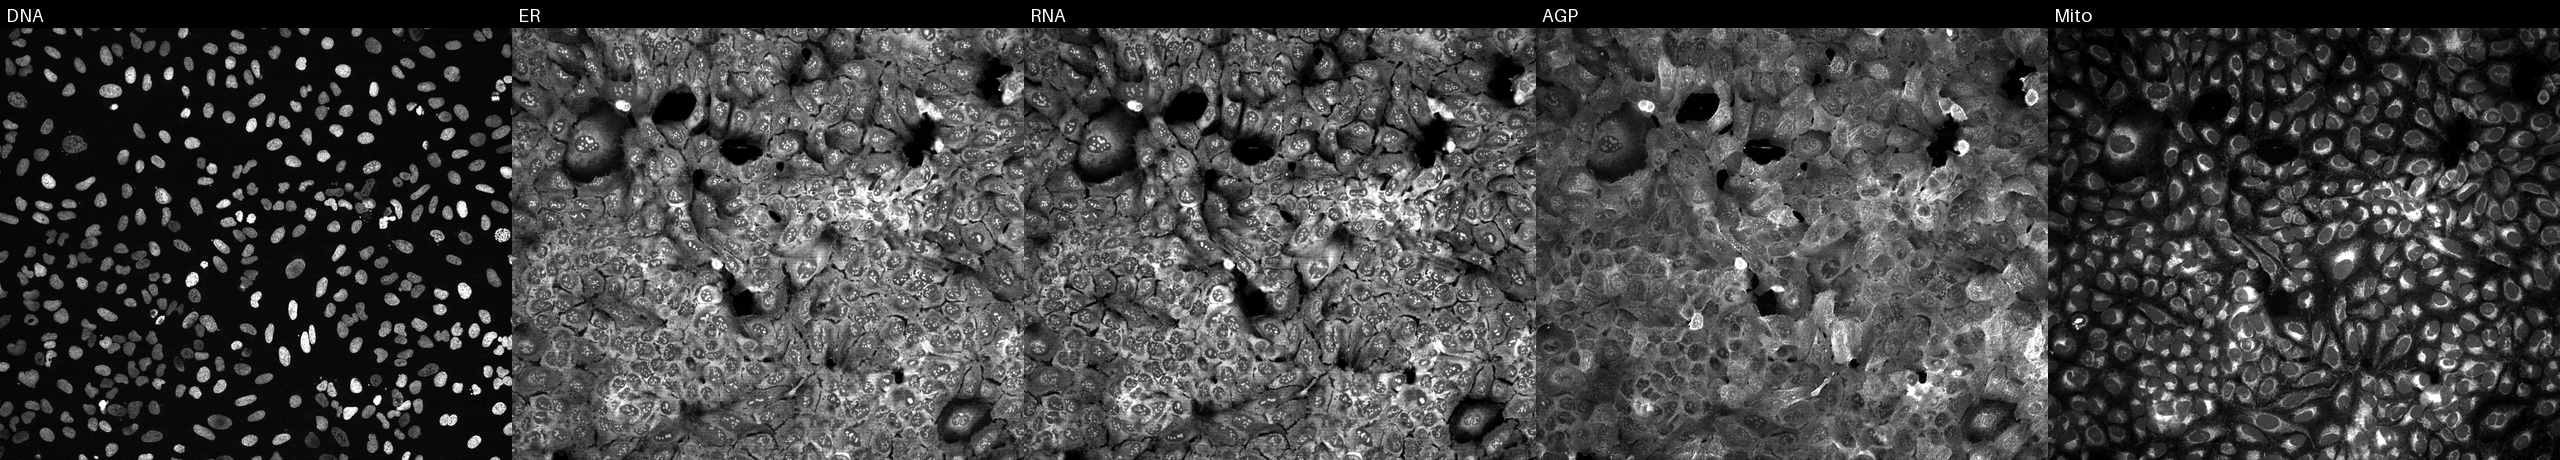
High-content fluorescence microscopy (Cell Painting). Cell line: U2OS. Perturbation: CRISPR-edited to disrupt RAB5B. From left to right: Hoechst 33342, concanavalin A, SYTO 14, phalloidin and WGA, MitoTracker. Source 13, plate CP-CC9-R2-01, well H10.